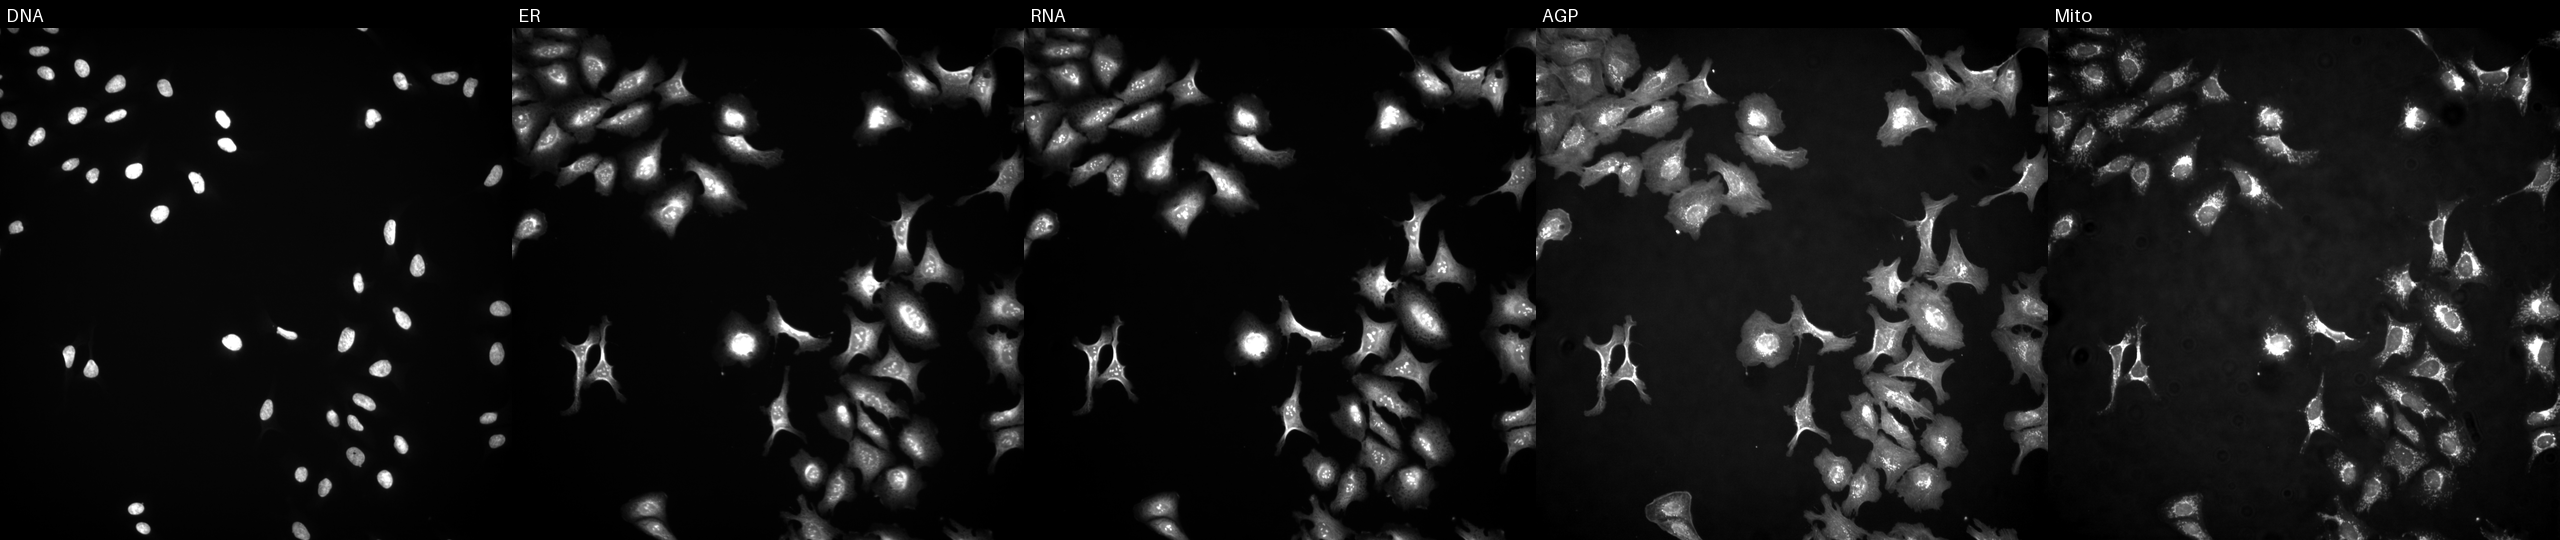
Five-channel Cell Painting image of U2OS cells transduced with an ORF construct for CHI3L2. Panels show, left to right, Hoechst 33342, concanavalin A, SYTO 14, phalloidin and WGA, MitoTracker. Source 4, plate BR00124787, well M11.